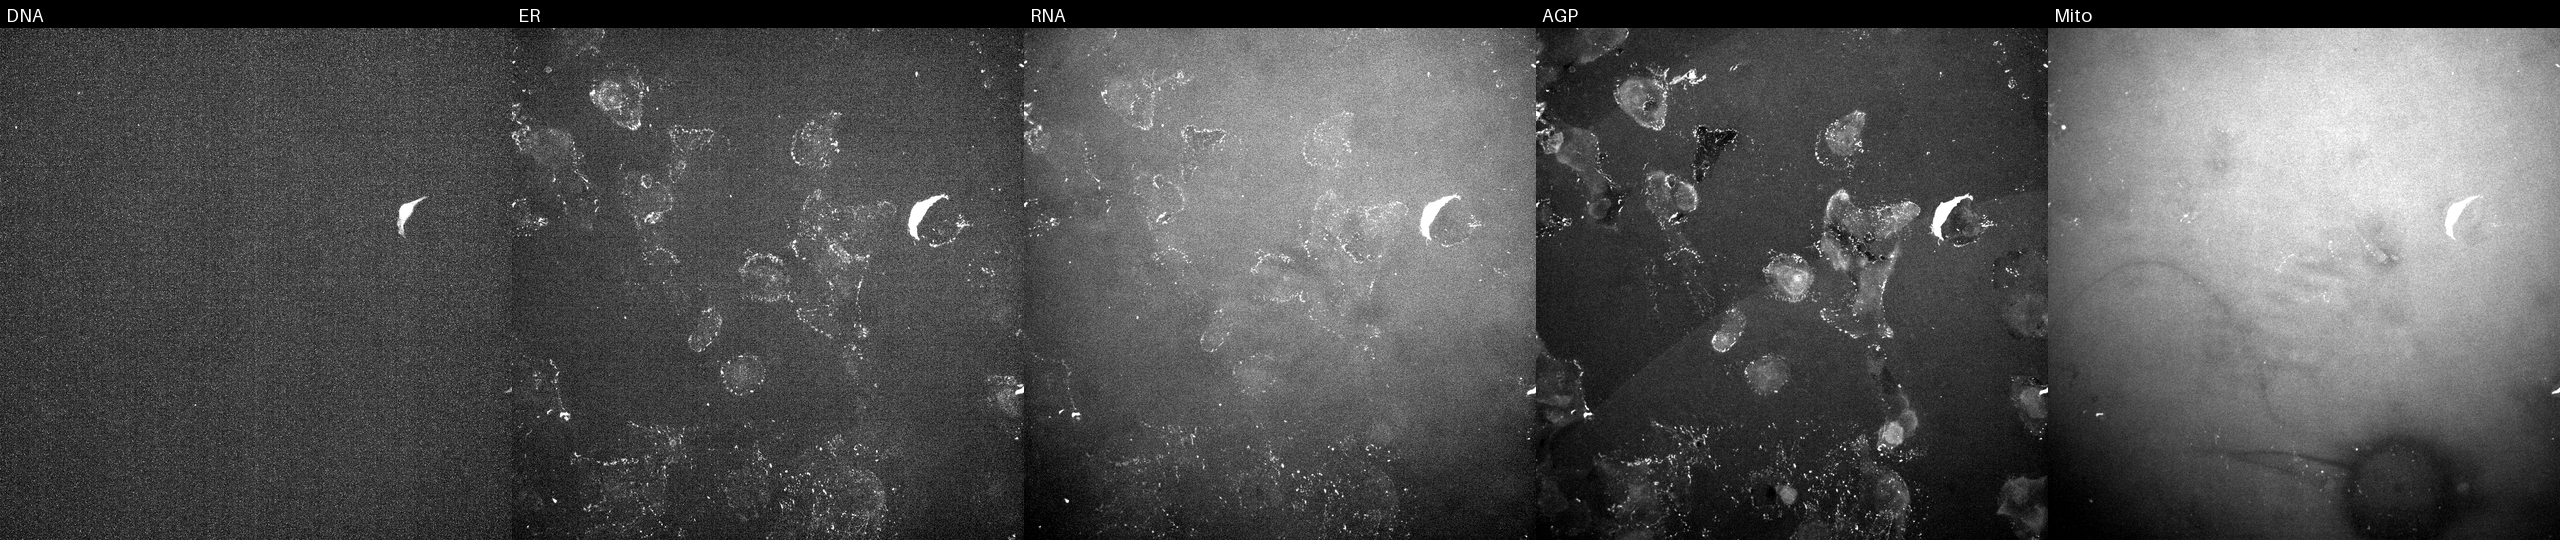
This image strip shows the five Cell Painting channels for a single field of U2OS cells perturbed with a small-molecule compound (InChIKey DUKQPWDVIZDABV-UHFFFAOYSA-N) [SMILES: O=C1C(=NCCN2CCOCC2)C(Cl)C(=O)c2cccnc21] (JUMP id JCP2022_018280). Panels show, left to right, DNA (nuclei); ER (endoplasmic reticulum); RNA (nucleoli and cytoplasmic RNA); AGP (actin cytoskeleton, Golgi, and plasma membrane); Mito (mitochondria). Source 10, plate Dest210726-160150, well D08.